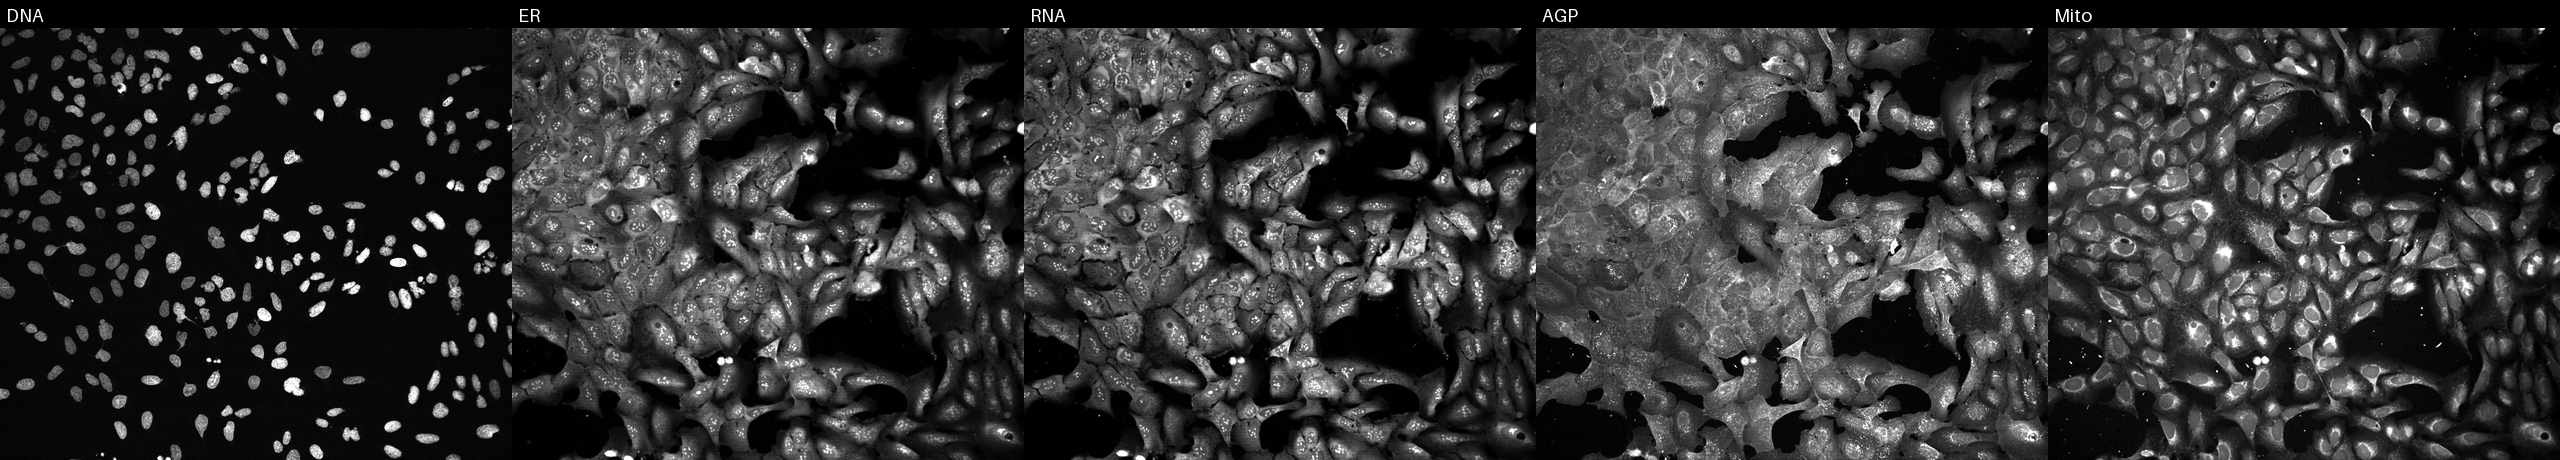
This image strip shows the five Cell Painting channels for a single field of U2OS cells CRISPR-edited to disrupt TOP2A (JUMP id JCP2022_807196). Channels (left→right): Hoechst 33342, concanavalin A, SYTO 14, phalloidin and WGA, MitoTracker.